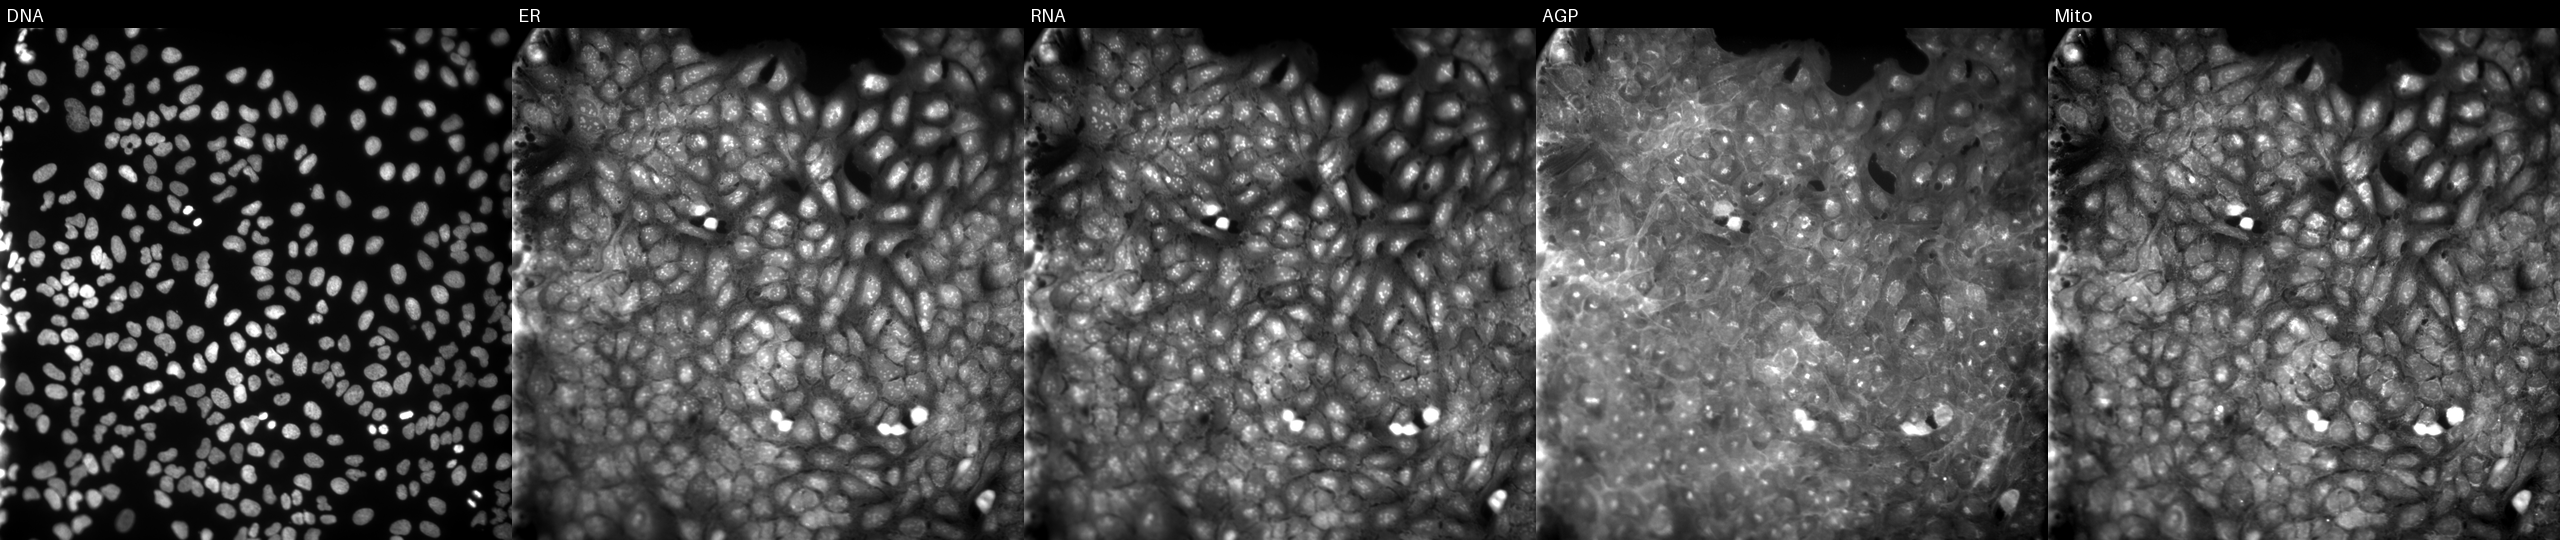
Channels (left→right): DNA, ER, RNA, AGP, and Mito. U2OS osteosarcoma cells exposed to DMSO alone as a negative control (JUMP id JCP2022_033924). Cell Painting assay, JUMP-CP dataset.